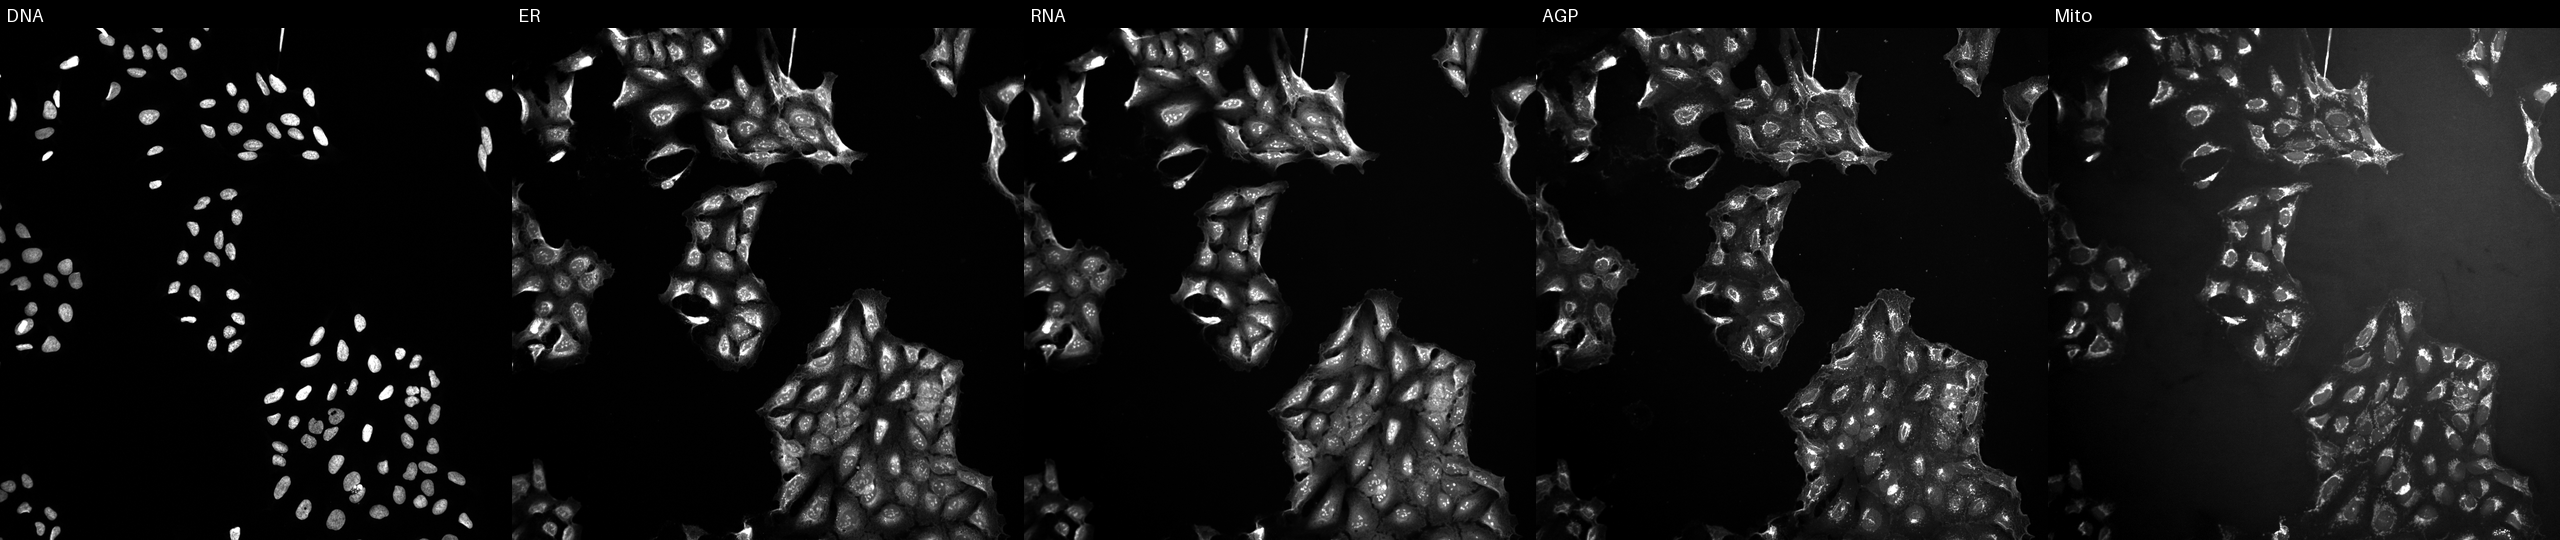
Five-channel Cell Painting image of U2OS cells treated with DMSO vehicle only (negative control) (JUMP id JCP2022_033924). Channels (left→right): DNA (nuclei); ER (endoplasmic reticulum); RNA (nucleoli and cytoplasmic RNA); AGP (actin cytoskeleton, Golgi, and plasma membrane); Mito (mitochondria).